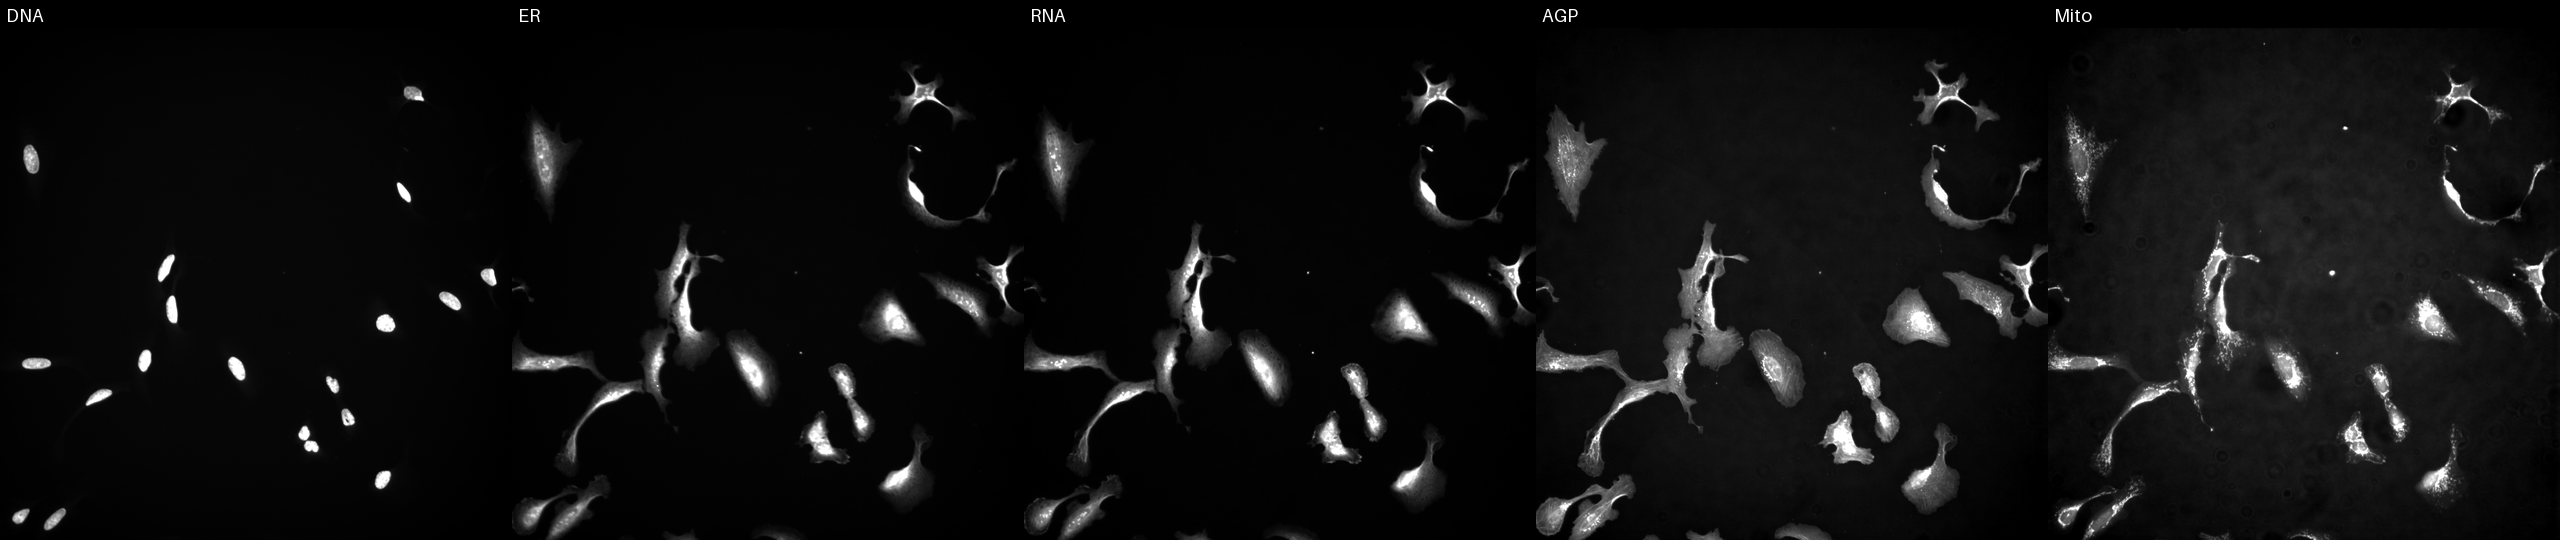
Five-channel Cell Painting image of U2OS cells with PDGFRA overexpressed (ORF). The five panels, left to right, show DNA, ER, RNA, AGP, and Mito. Source 4, plate BR00123945, well O02.